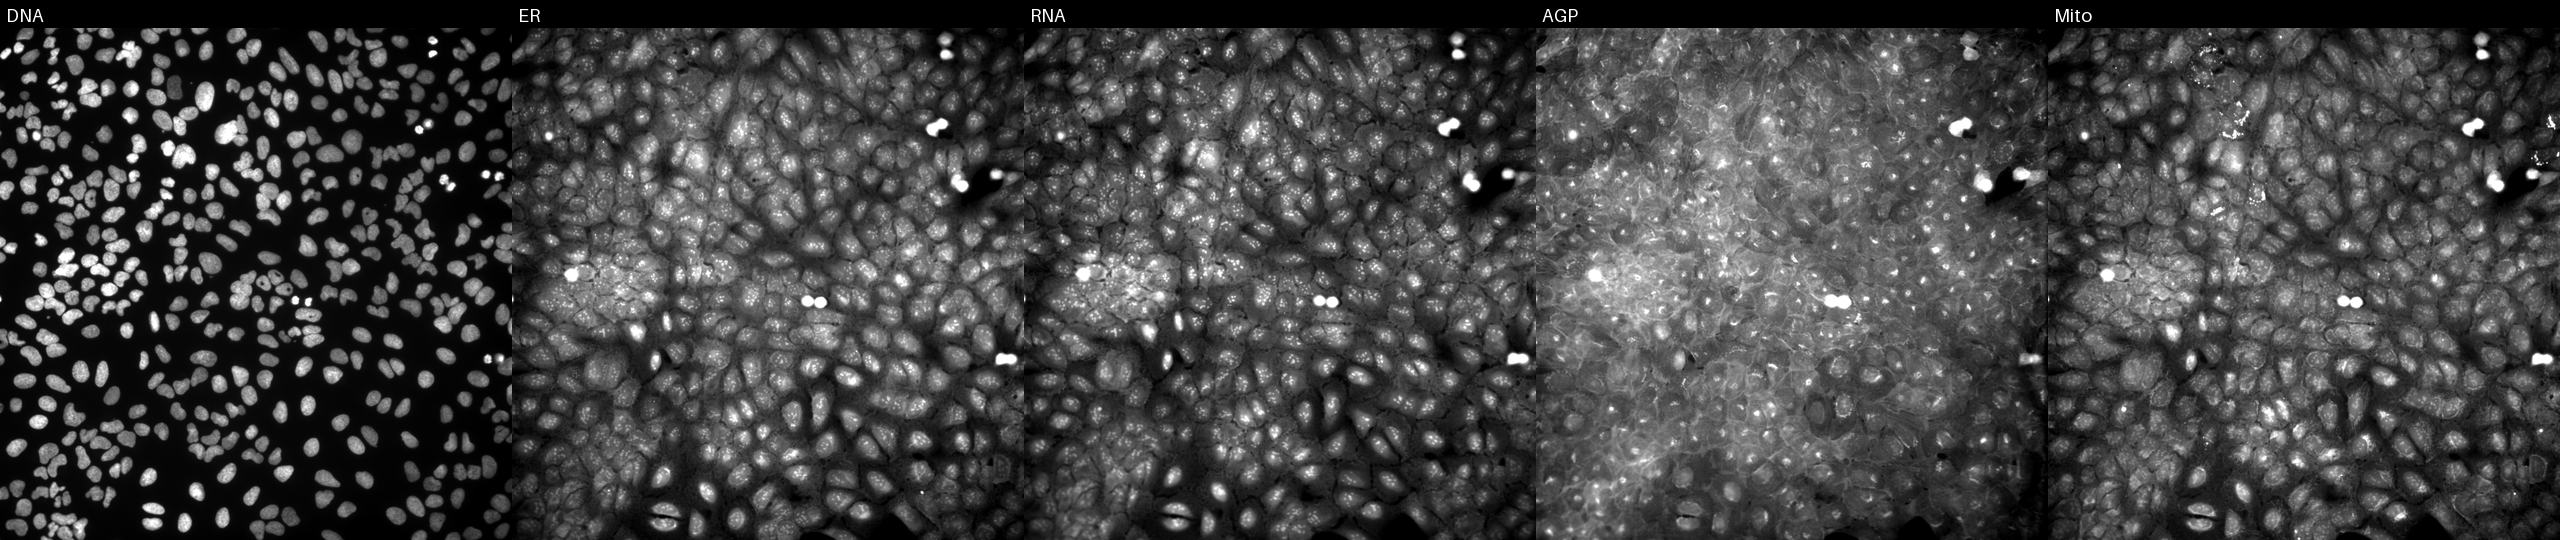
This image strip shows the five Cell Painting channels for a single field of U2OS cells exposed to DMSO alone as a negative control. Channels (left→right): DNA, ER, RNA, AGP, and Mito. Source 9, plate GR00003381, well T26.